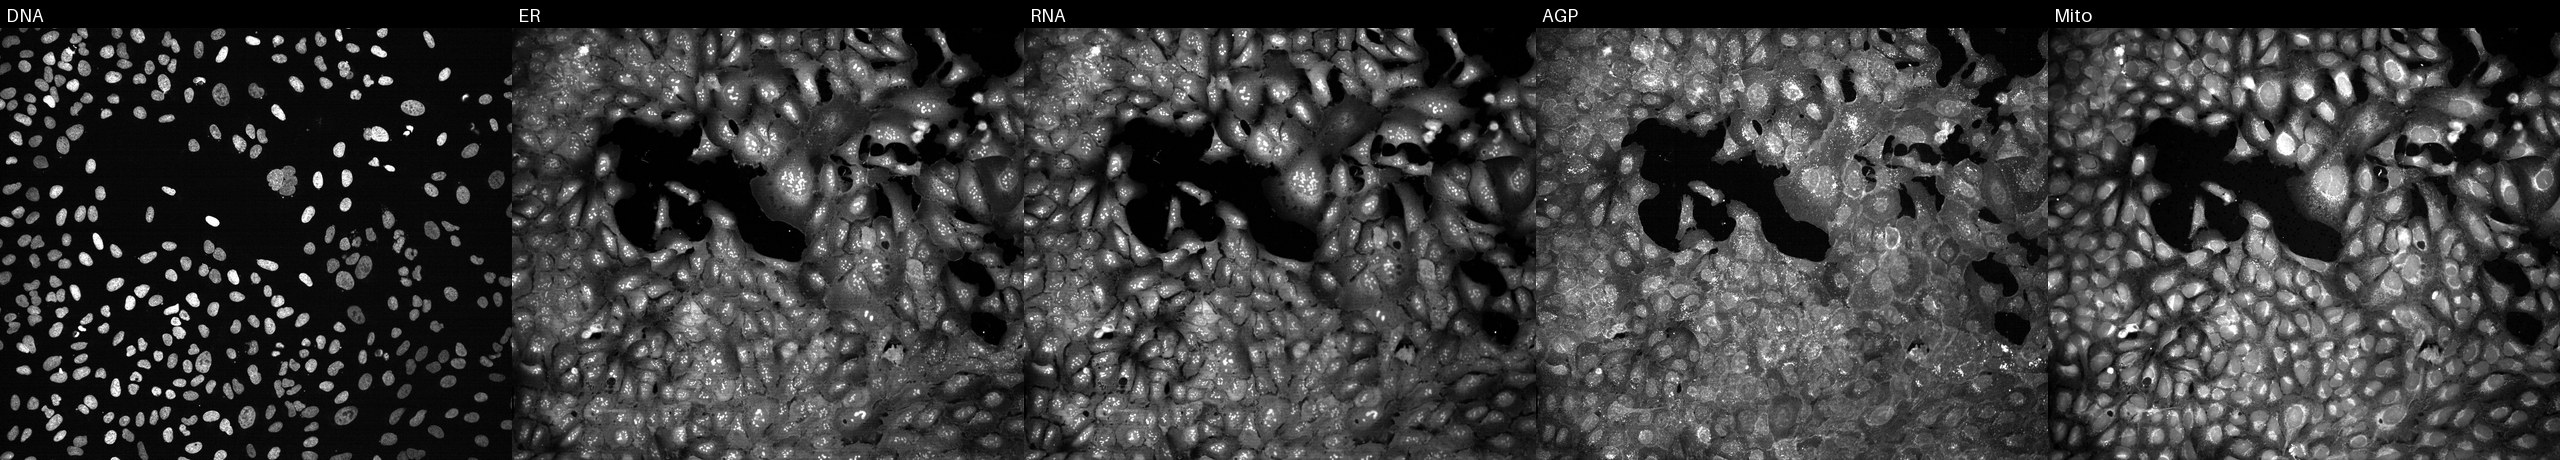
U2OS cells, Cell Painting assay, with HSD17B8 knocked out by CRISPR (JUMP id JCP2022_803250). Panels show, left to right, DNA, ER, RNA, AGP, and Mito. Each panel is percentile-stretched 16-bit fluorescence.